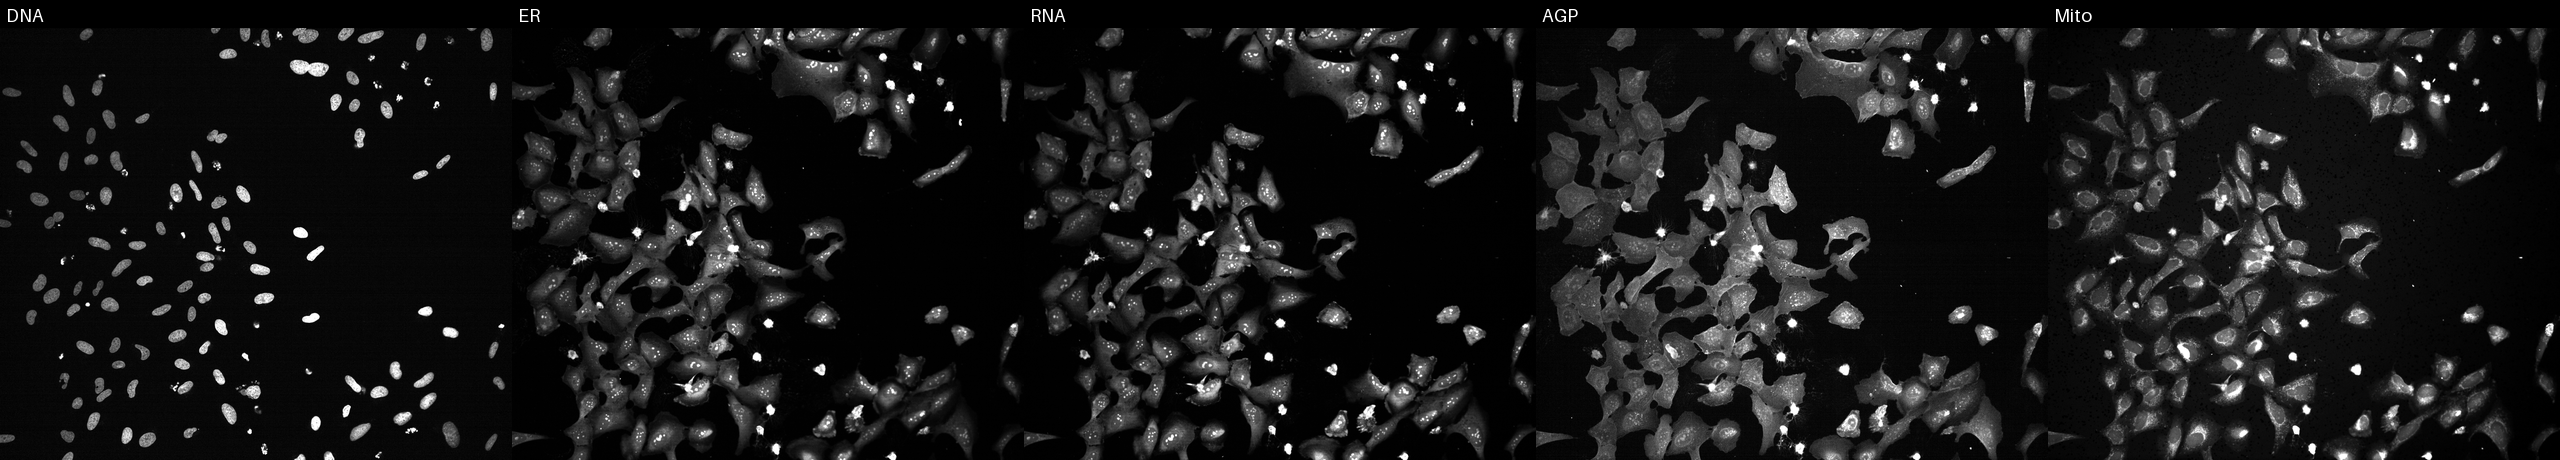
Five-channel Cell Painting image of U2OS cells treated with TC-S-7004 (positive-control compound) (JUMP id JCP2022_012818). Channels (left→right): DNA, ER, RNA, AGP, and Mito. Source 13, plate CP-CC9-R5-01, well P01.